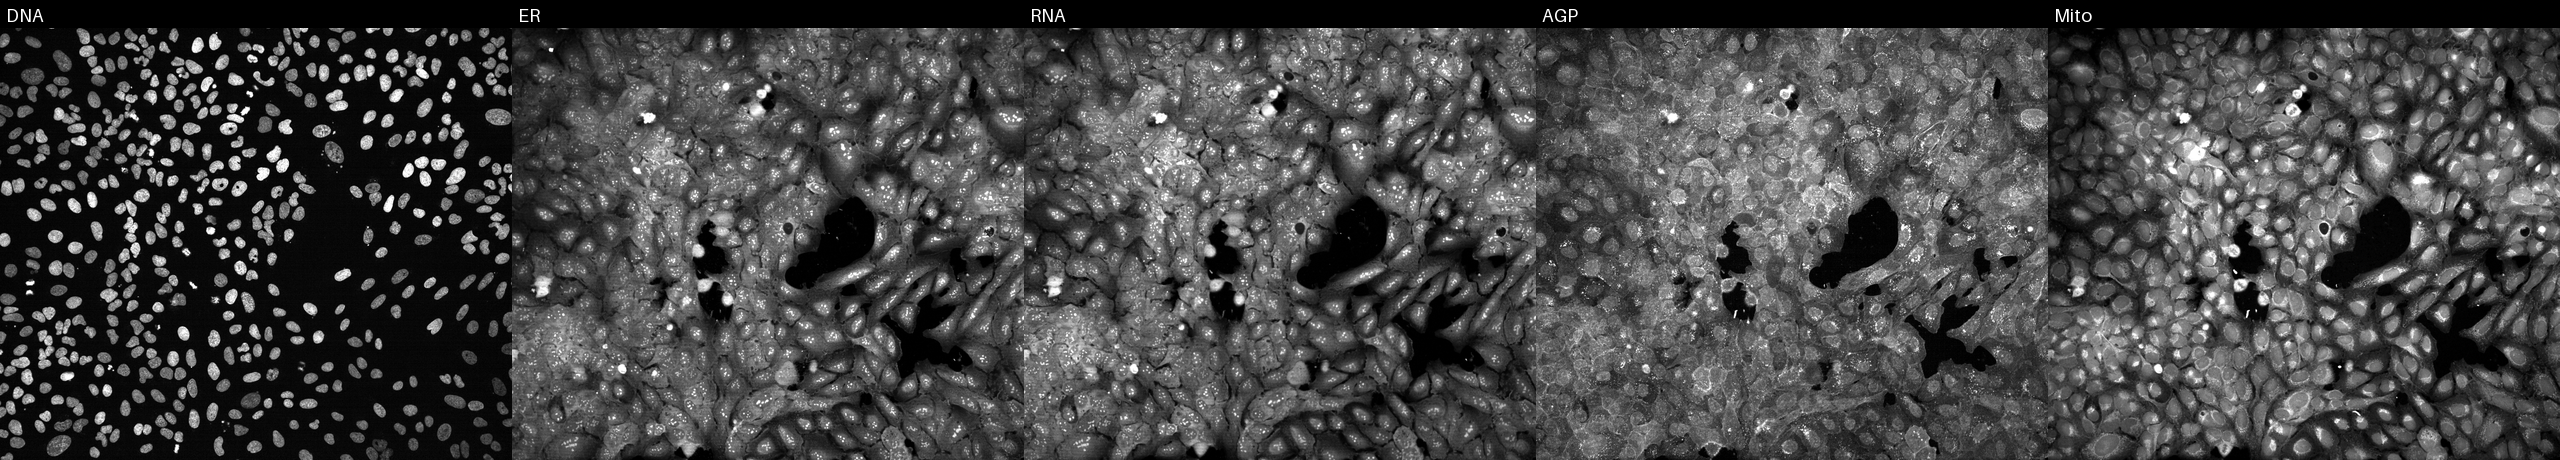
High-content fluorescence microscopy (Cell Painting). Cell line: U2OS. Perturbation: with CBX8 knocked out by CRISPR. Panels show, left to right, DNA (nuclei); ER (endoplasmic reticulum); RNA (nucleoli and cytoplasmic RNA); AGP (actin cytoskeleton, Golgi, and plasma membrane); Mito (mitochondria). Source 13, plate CP-CC9-R1-01, well I14.